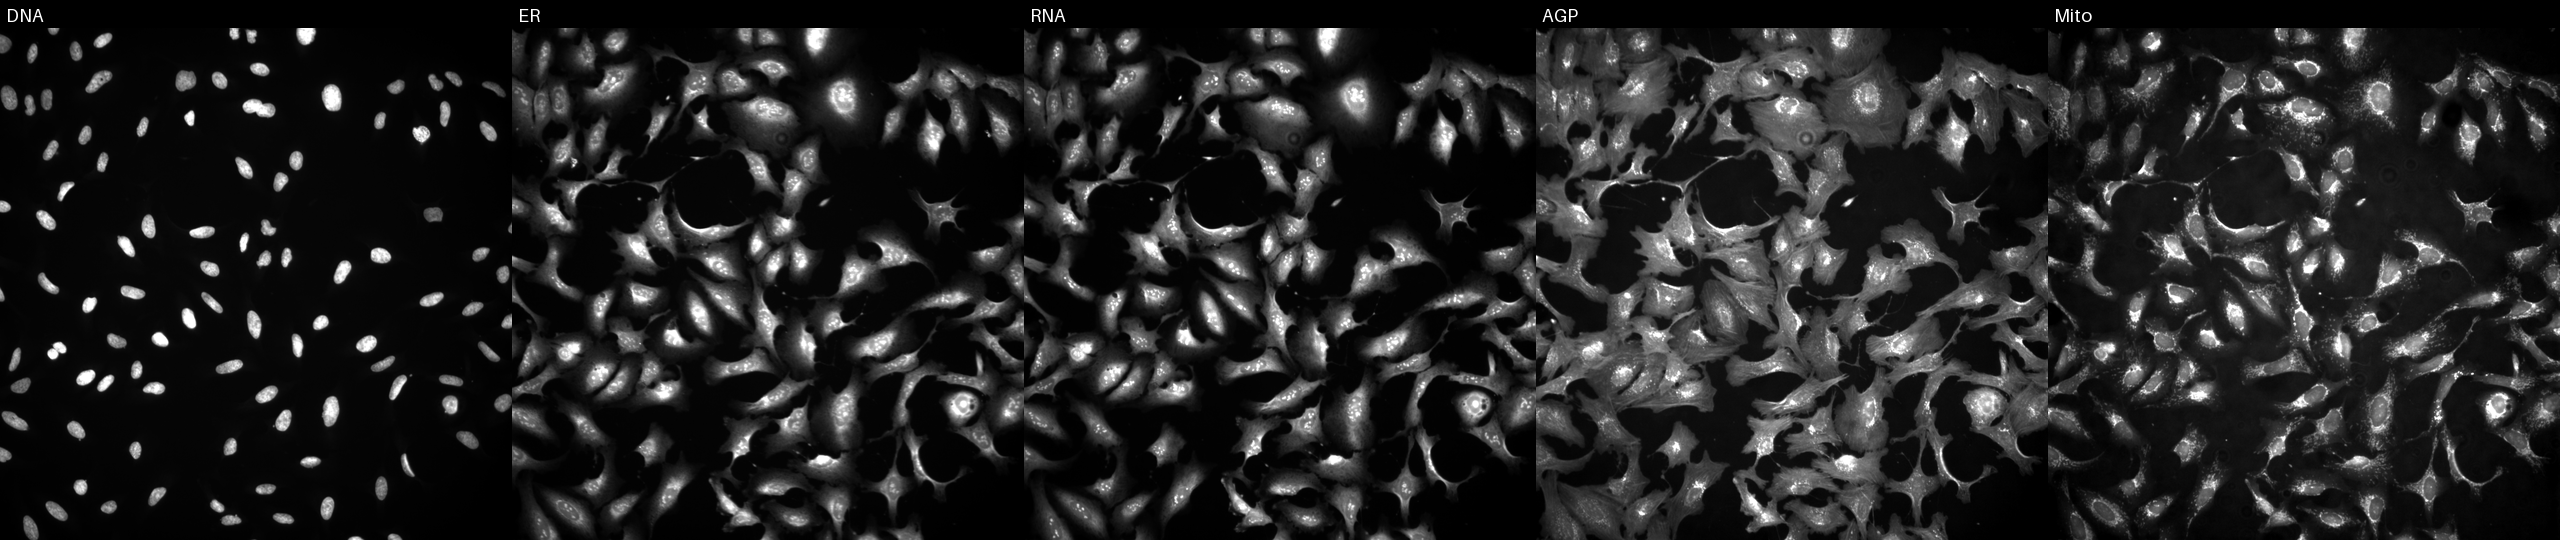
High-content fluorescence microscopy (Cell Painting). Cell line: U2OS. Perturbation: overexpressing NEK3 via ORF transduction. From left to right: DNA (nuclei); ER (endoplasmic reticulum); RNA (nucleoli and cytoplasmic RNA); AGP (actin cytoskeleton, Golgi, and plasma membrane); Mito (mitochondria). Source 4, plate BR00123945, well L13.